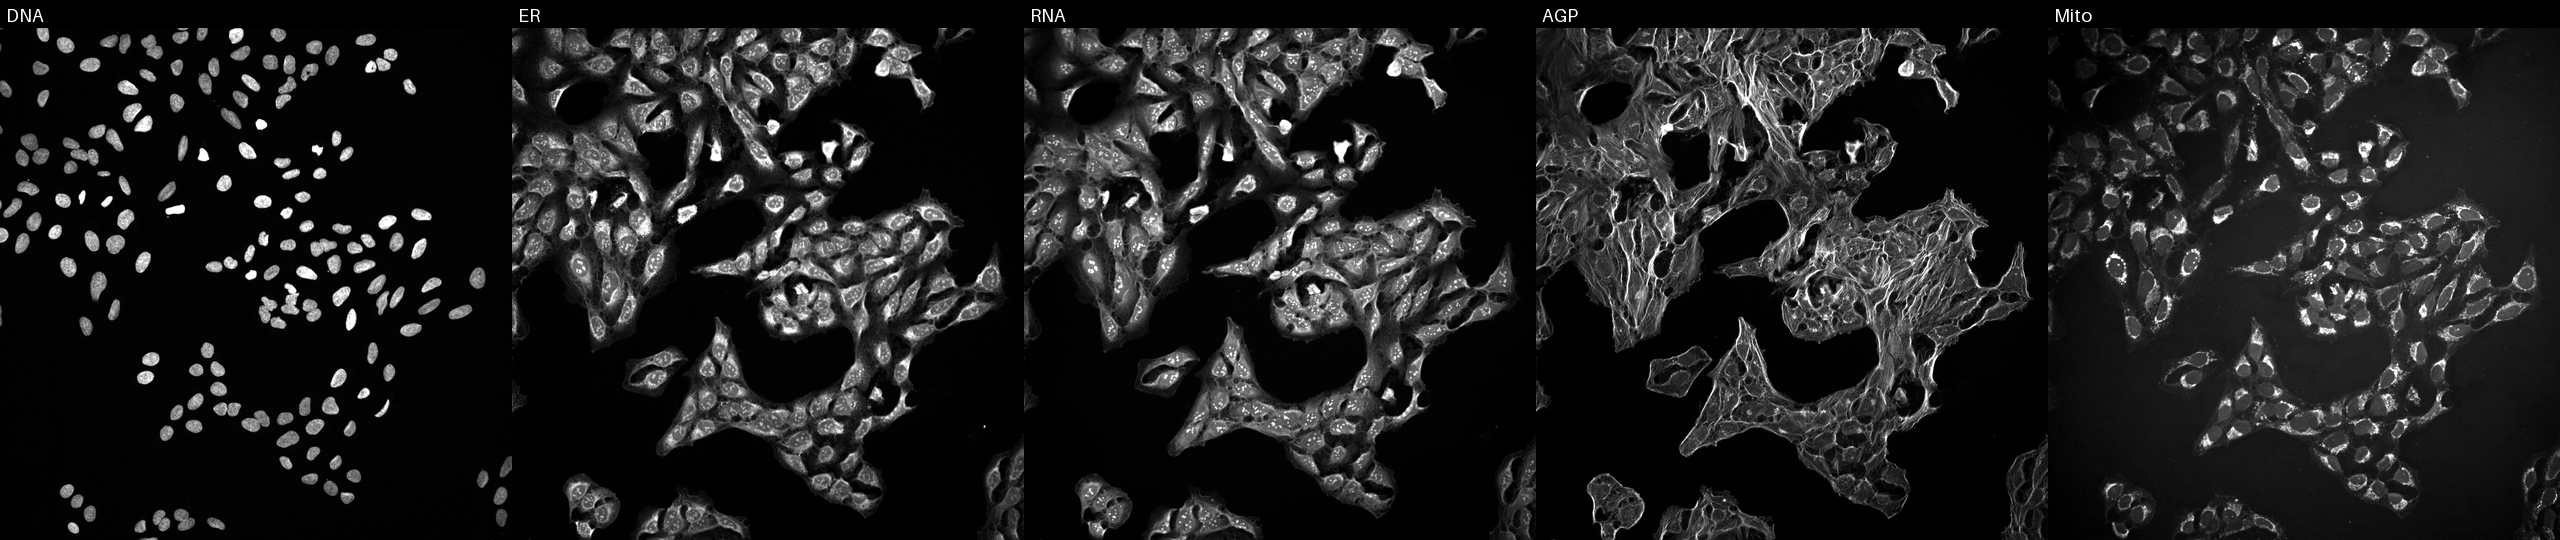
JUMP Cell Painting — TARGET2 plate. U2OS cells exposed to DMSO alone as a negative control. Panels show, left to right, DNA, ER, RNA, AGP, and Mito.